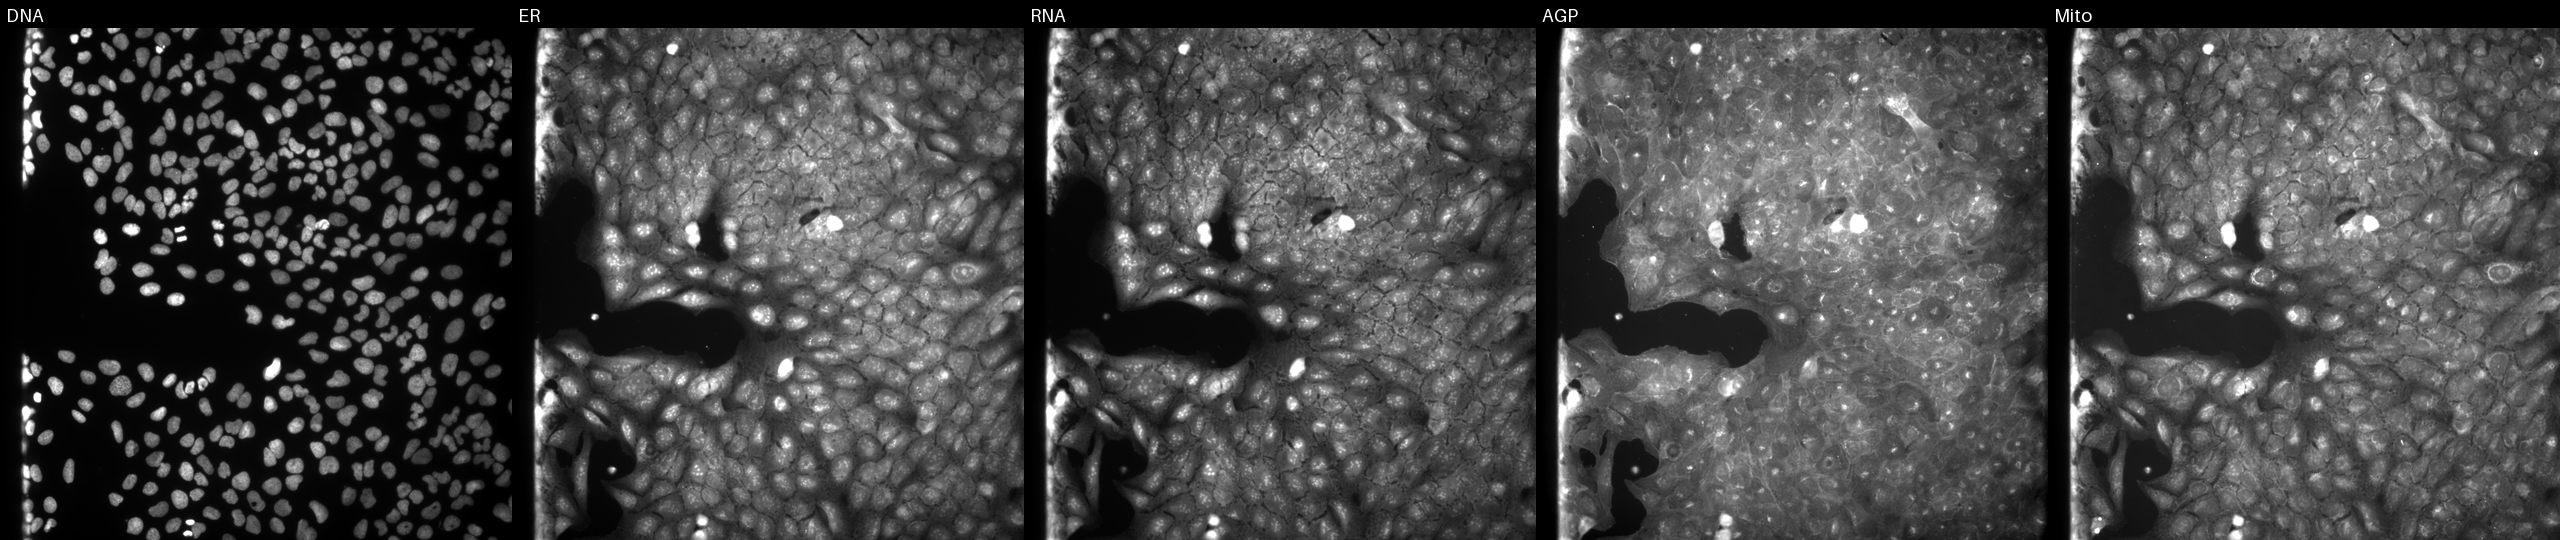
High-content fluorescence microscopy (Cell Painting). Cell line: U2OS. Perturbation: exposed to a small-molecule compound (InChIKey WDVHUQNTAAUELS-UHFFFAOYSA-N) [SMILES: CN(C)S(=O)(=O)N1CCN(c2ccc([N+](=O)[O-])c(NC3CC3)c2)CC1] (JUMP id JCP2022_098102). The five panels, left to right, show Hoechst 33342, concanavalin A, SYTO 14, phalloidin and WGA, MitoTracker.